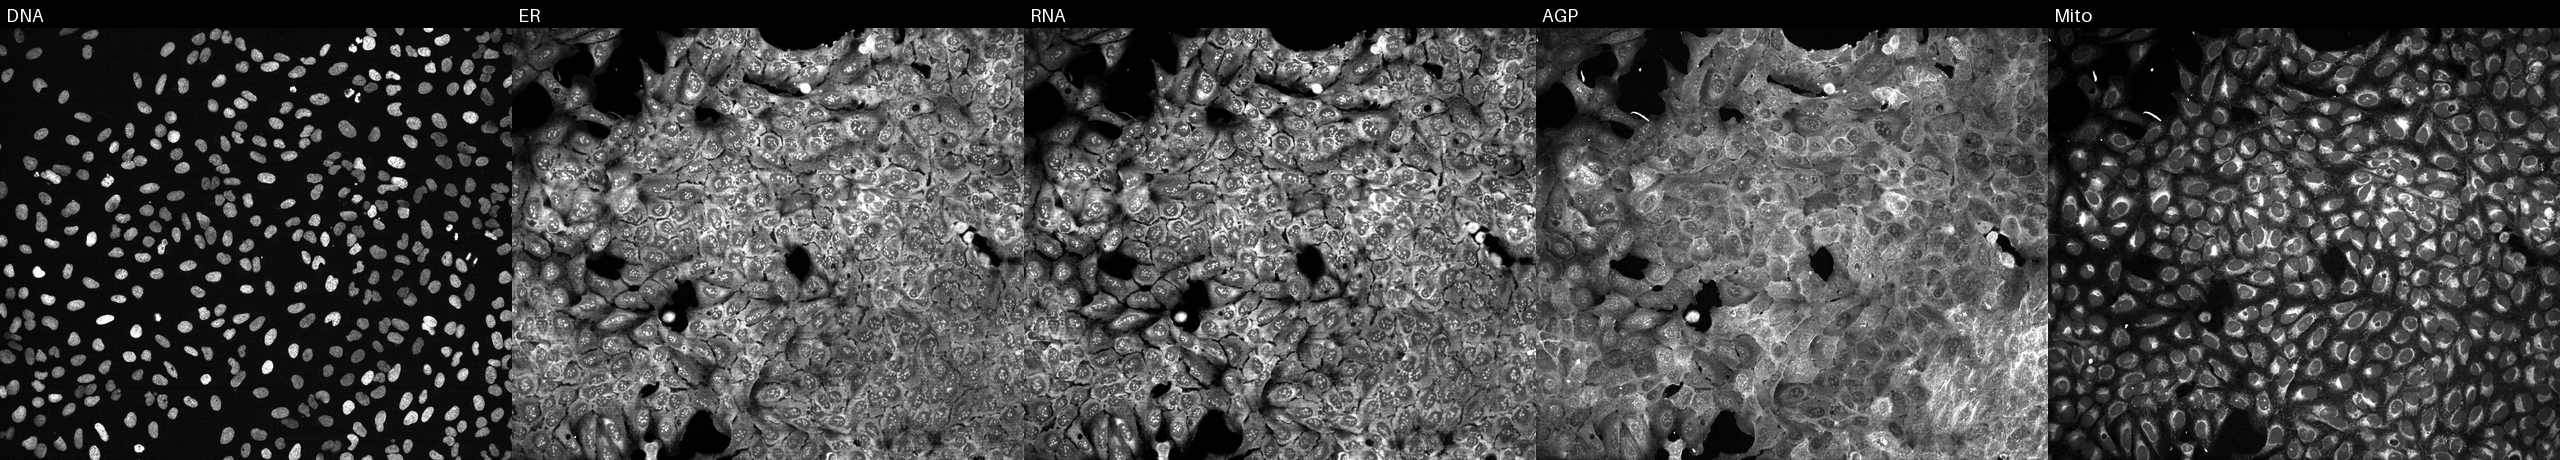
Five-channel Cell Painting image of U2OS cells following CRISPR knockout of ST8SIA5 (JUMP id JCP2022_806815). The five panels, left to right, show DNA, ER, RNA, AGP, and Mito.